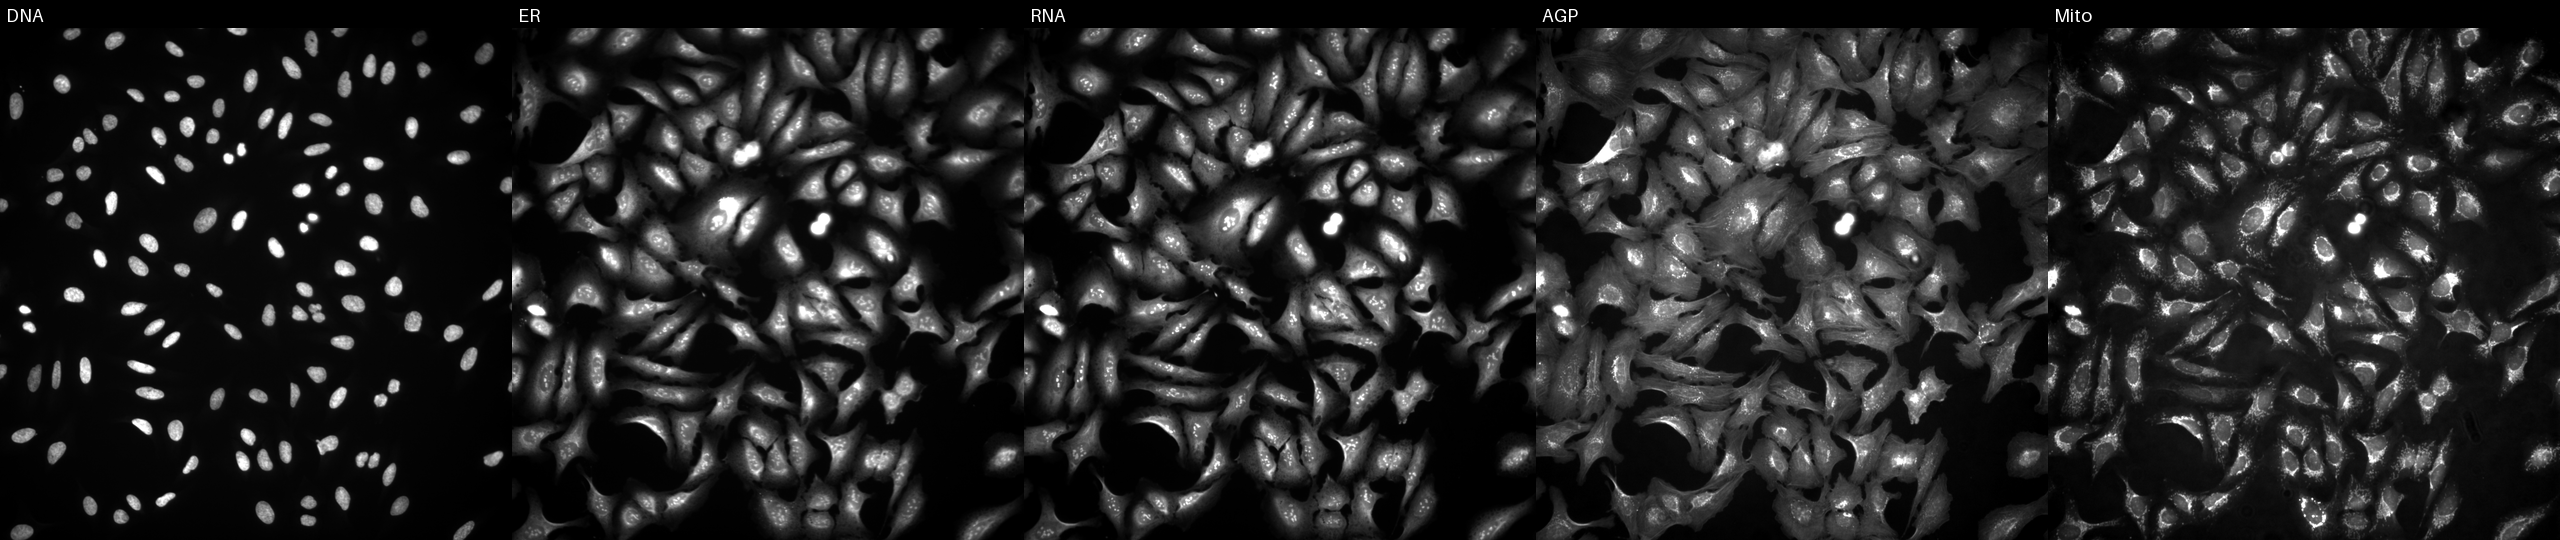
Five-channel Cell Painting image of U2OS cells expressing LUCIFERASE (ORF negative control) (JUMP id JCP2022_915130). Channels (left→right): DNA (nuclei); ER (endoplasmic reticulum); RNA (nucleoli and cytoplasmic RNA); AGP (actin cytoskeleton, Golgi, and plasma membrane); Mito (mitochondria).